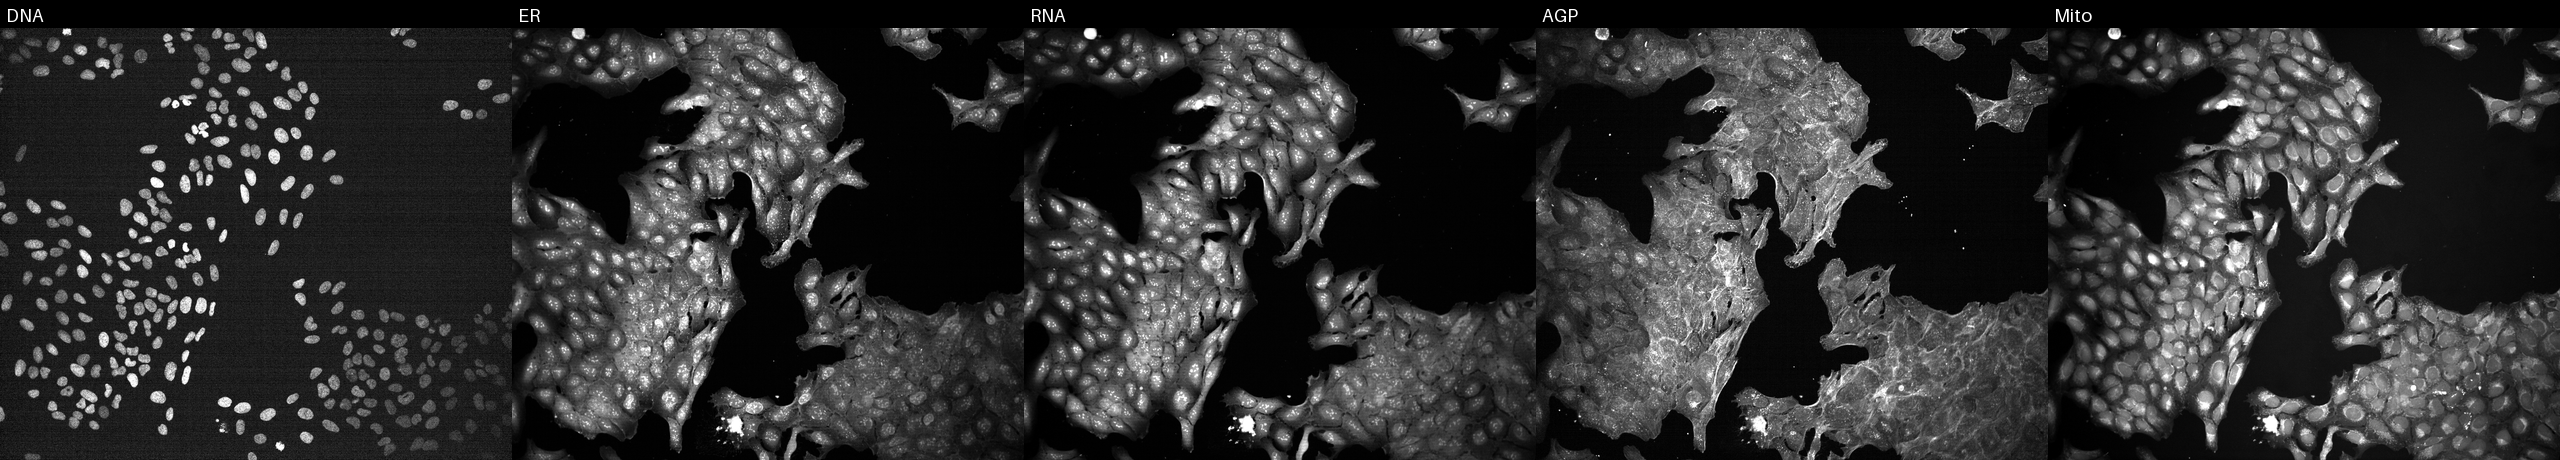
This image strip shows the five Cell Painting channels for a single field of U2OS cells treated with a small-molecule compound (JUMP id JCP2022_067426). Channels (left→right): DNA, ER, RNA, AGP, and Mito.